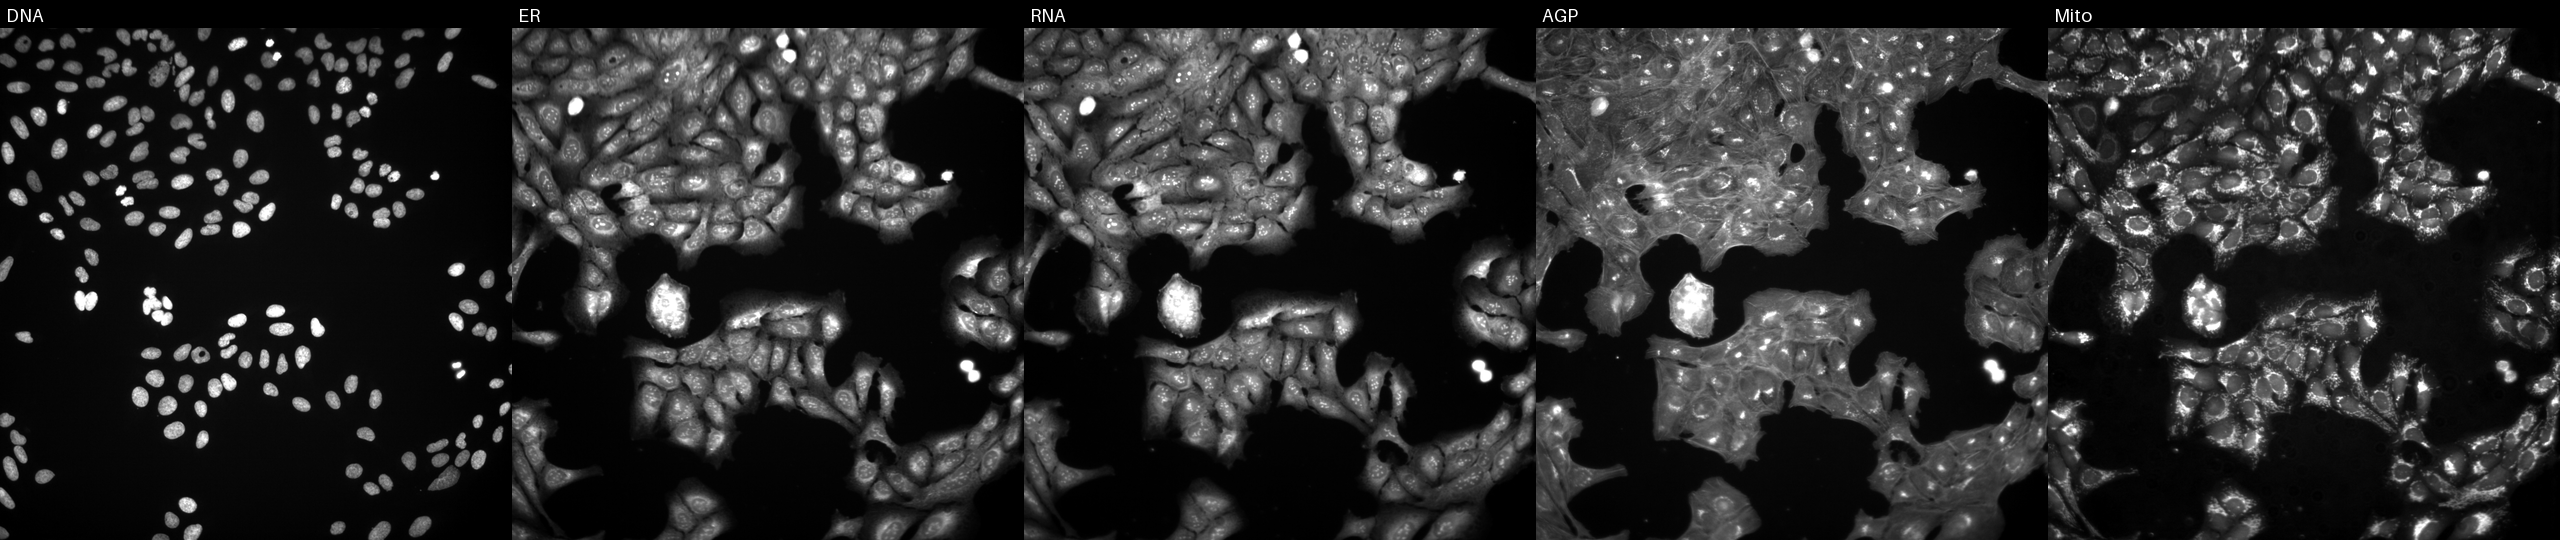
Five-channel Cell Painting image of U2OS cells treated with a small-molecule compound (InChIKey NQDJXKOVJZTUJA-UHFFFAOYSA-N). The five panels, left to right, show DNA, ER, RNA, AGP, and Mito. Source 3, plate JCPQC052, well A19.